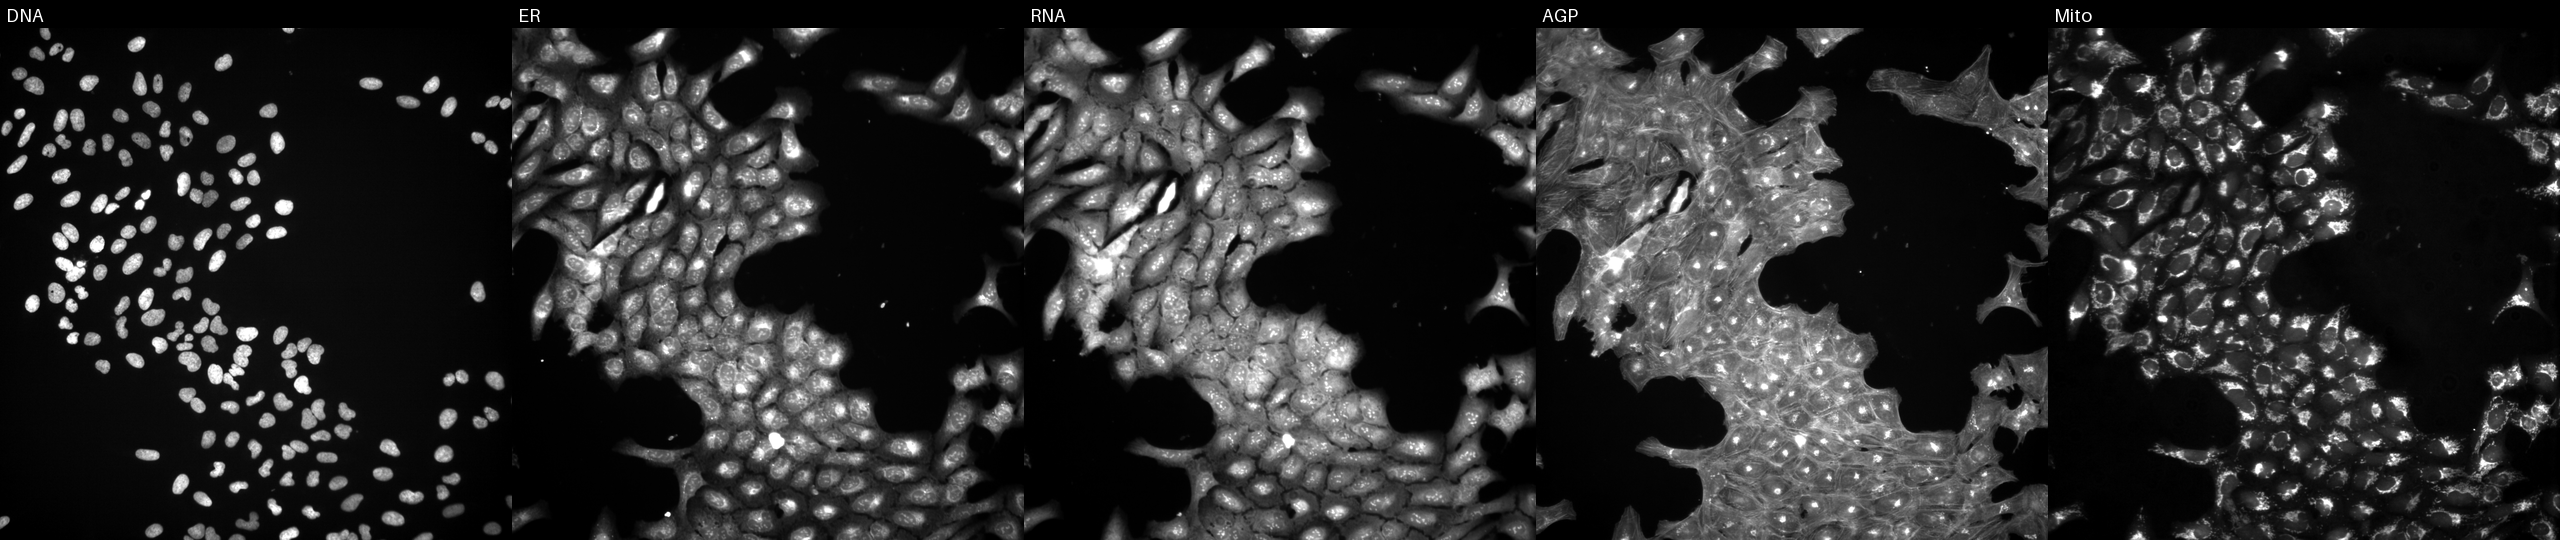
JUMP Cell Painting — TARGET2 plate. U2OS cells exposed to DMSO alone as a negative control. From left to right: Hoechst 33342, concanavalin A, SYTO 14, phalloidin and WGA, MitoTracker.